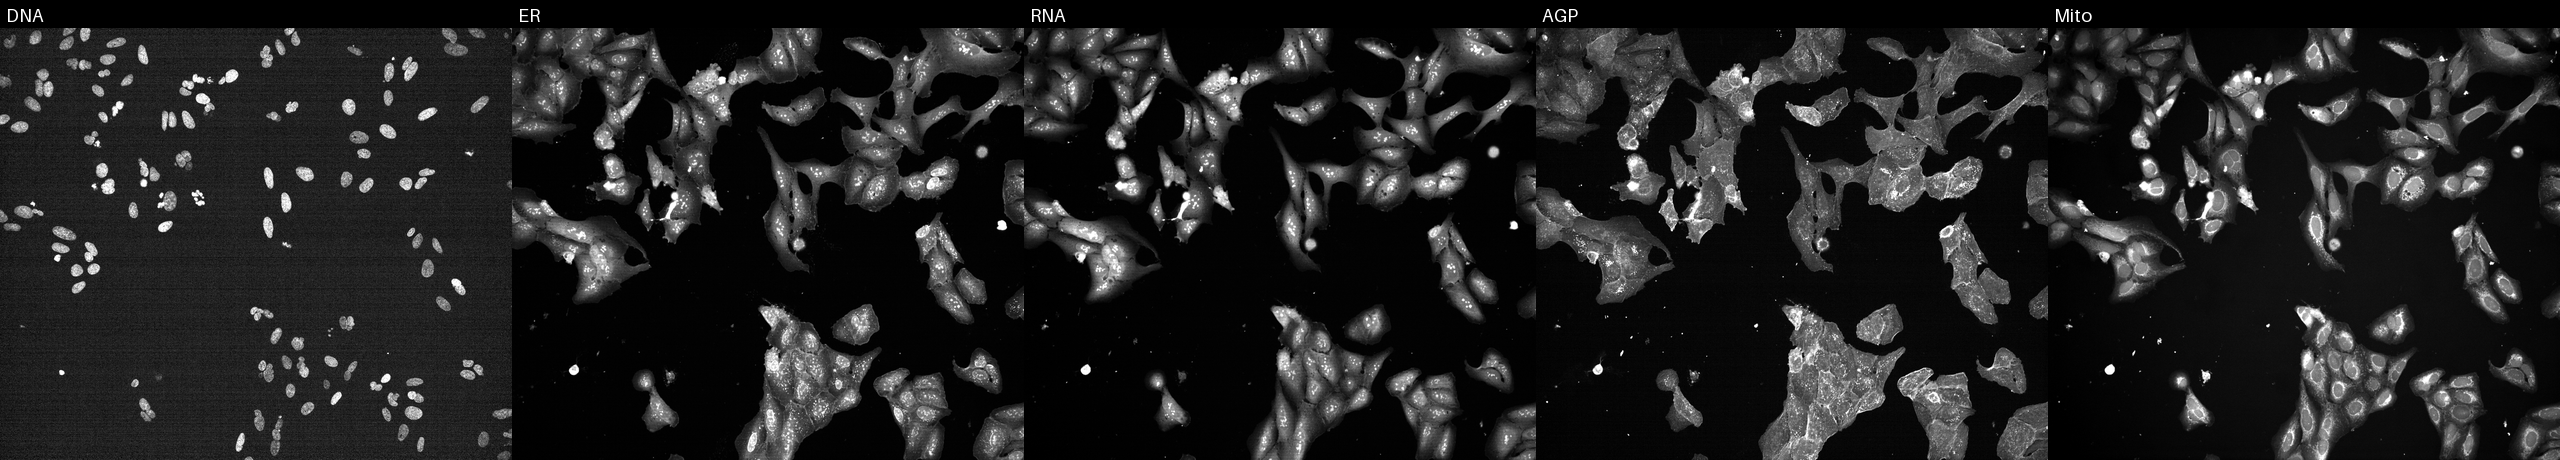
U2OS cells, Cell Painting assay, perturbed with a small-molecule compound (InChIKey HSTZMXCBWJGKHG-UHFFFAOYSA-N) (JUMP id JCP2022_032353). Panels show, left to right, DNA (nuclei); ER (endoplasmic reticulum); RNA (nucleoli and cytoplasmic RNA); AGP (actin cytoskeleton, Golgi, and plasma membrane); Mito (mitochondria). Each panel is percentile-stretched 16-bit fluorescence. Source 7, plate CP1-SC1-25, well J15.